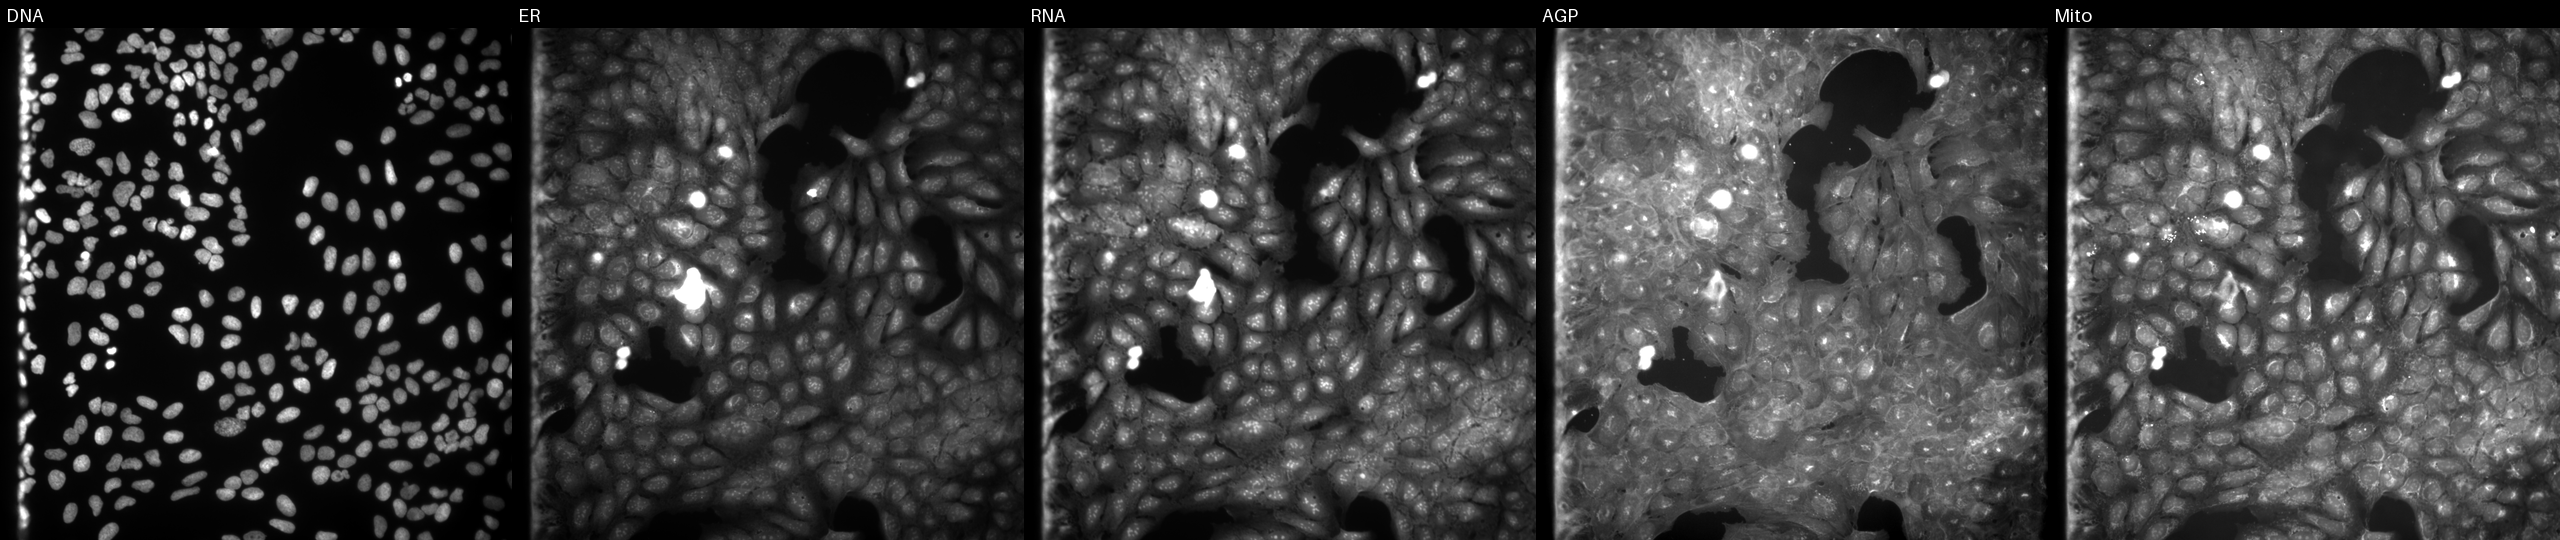
The five panels, left to right, show DNA (nuclei); ER (endoplasmic reticulum); RNA (nucleoli and cytoplasmic RNA); AGP (actin cytoskeleton, Golgi, and plasma membrane); Mito (mitochondria). U2OS osteosarcoma cells treated with a small-molecule compound (InChIKey DEQRGPSFELFOPP-UHFFFAOYSA-N). Cell Painting assay, JUMP-CP dataset. Source 9, plate GR00003381, well D10.